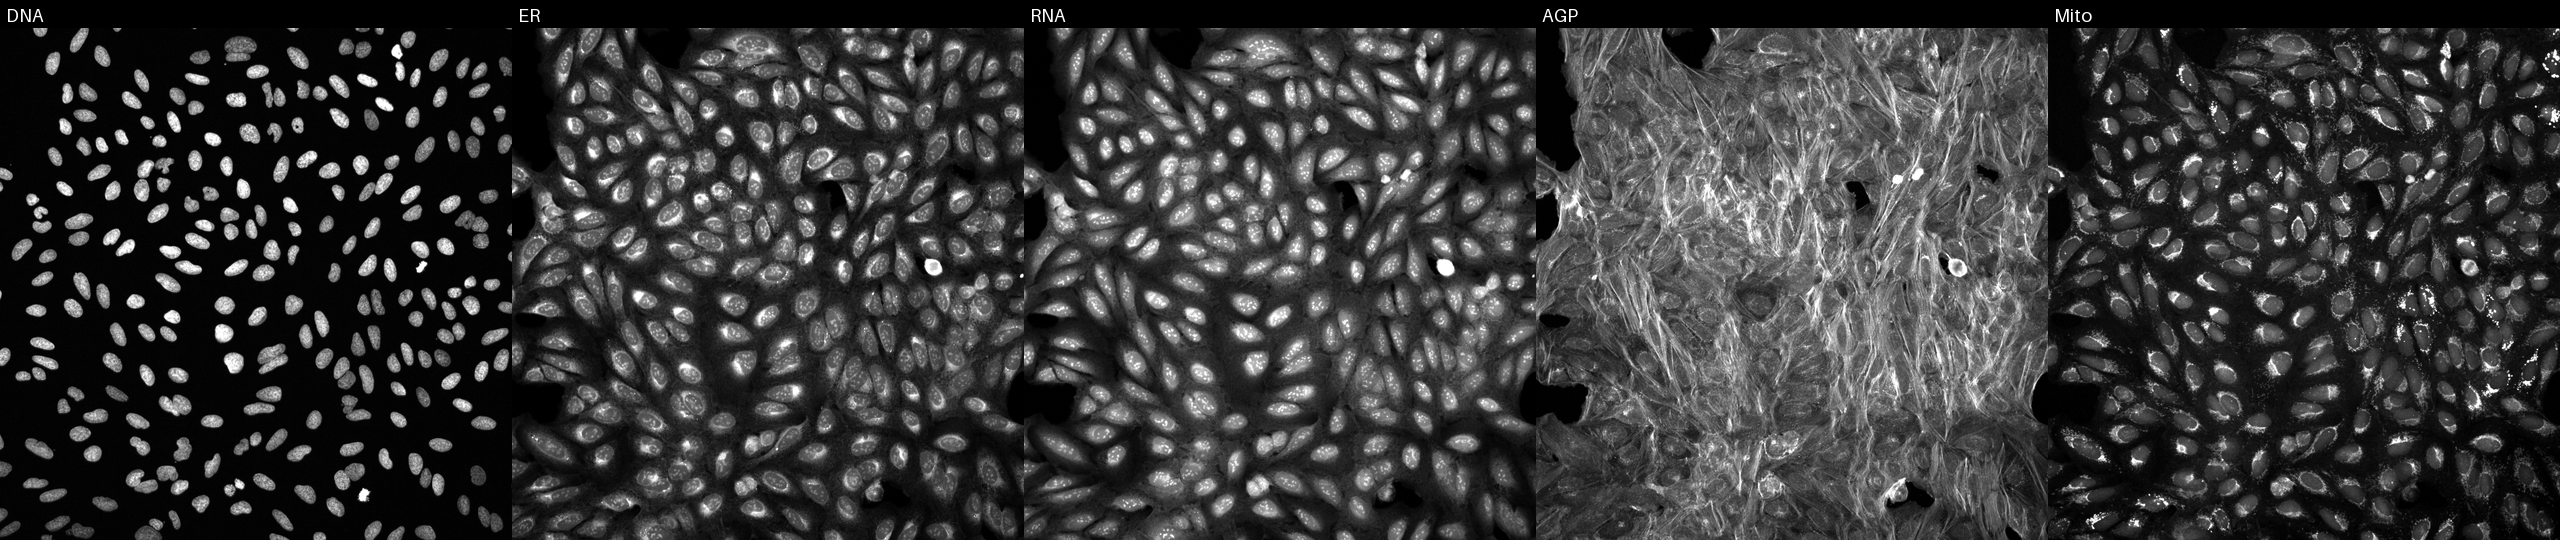
Channels (left→right): DNA (nuclei); ER (endoplasmic reticulum); RNA (nucleoli and cytoplasmic RNA); AGP (actin cytoskeleton, Golgi, and plasma membrane); Mito (mitochondria). U2OS osteosarcoma cells exposed to a small-molecule compound (InChIKey IWIBYDAYADKATQ-UHFFFAOYSA-N). Cell Painting assay, JUMP-CP dataset.